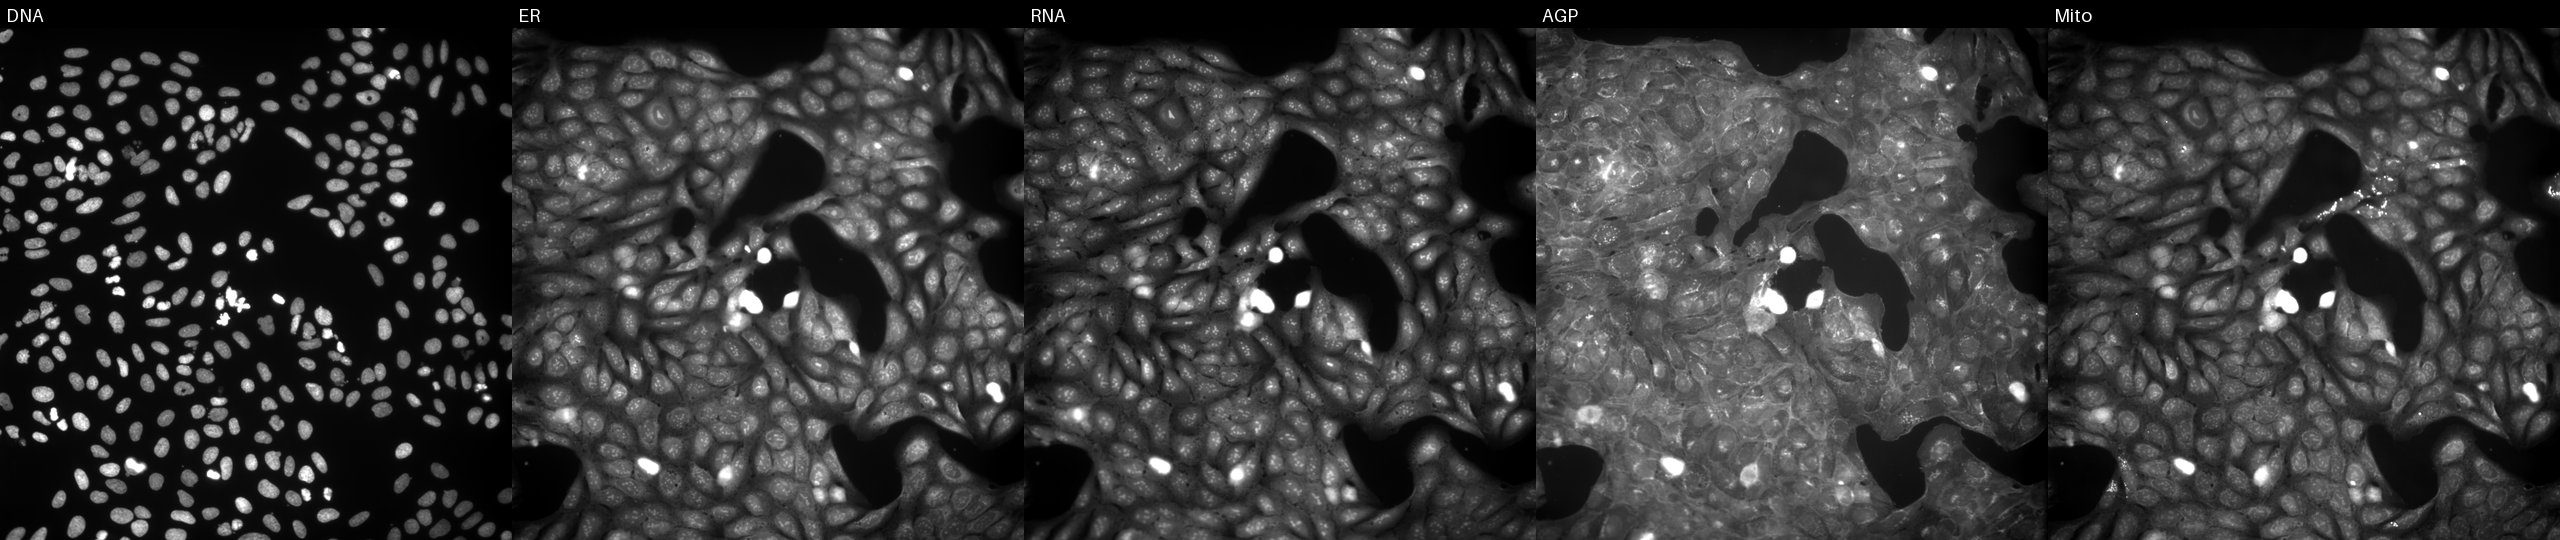
Channels (left→right): DNA (nuclei); ER (endoplasmic reticulum); RNA (nucleoli and cytoplasmic RNA); AGP (actin cytoskeleton, Golgi, and plasma membrane); Mito (mitochondria). U2OS osteosarcoma cells perturbed with a small-molecule compound. Cell Painting assay, JUMP-CP dataset. Source 9, plate GR00003381, well Y17.